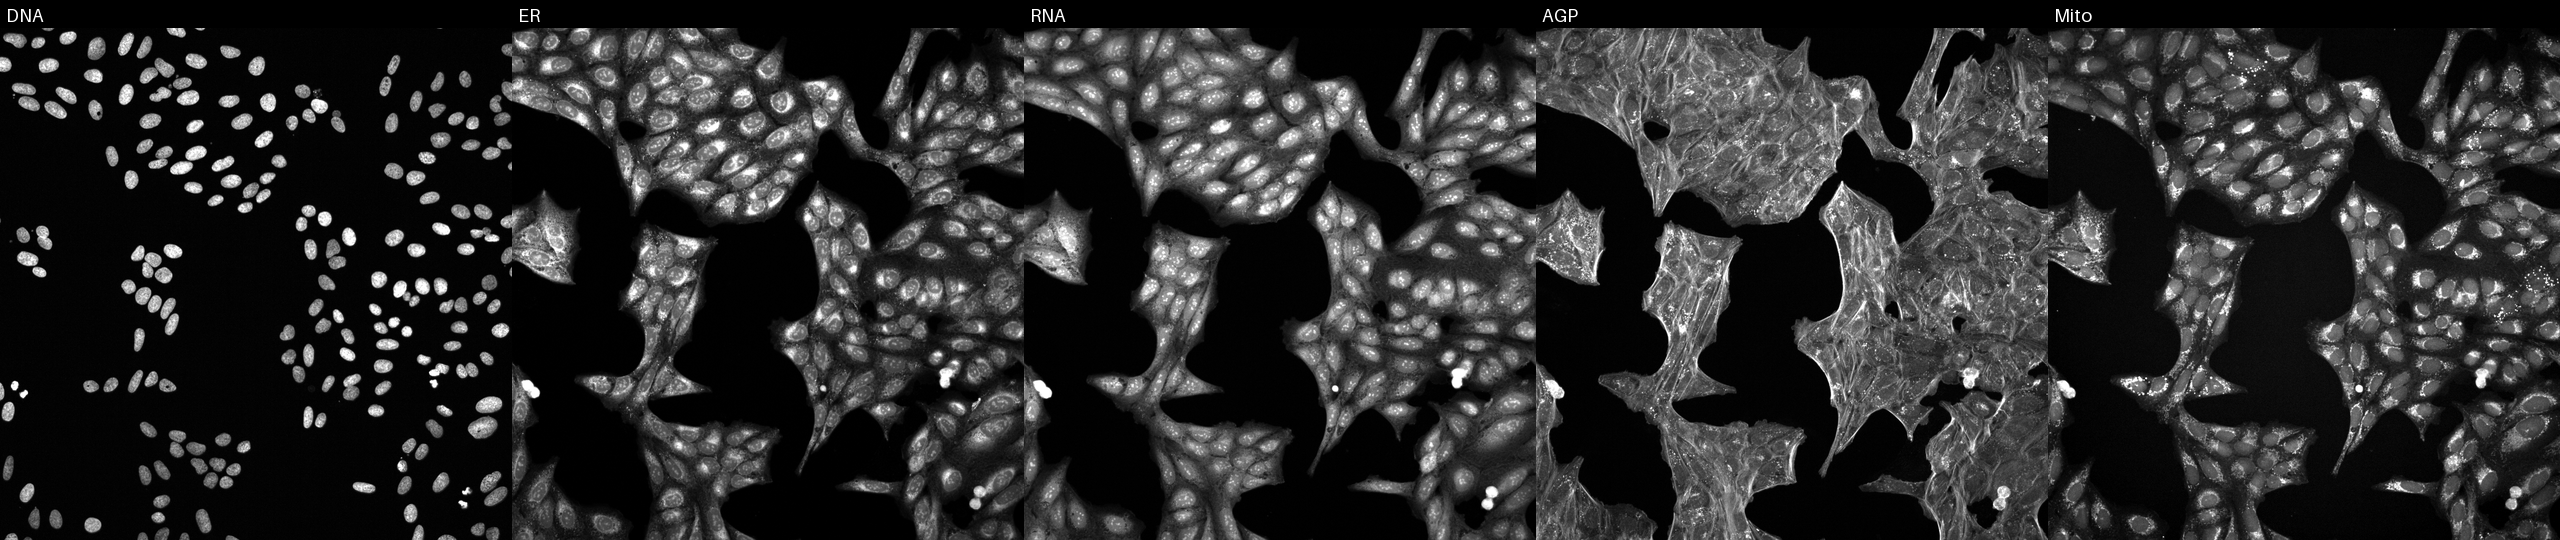
High-content fluorescence microscopy (Cell Painting). Cell line: U2OS. Perturbation: perturbed with a small-molecule compound. Panels show, left to right, DNA, ER, RNA, AGP, and Mito.